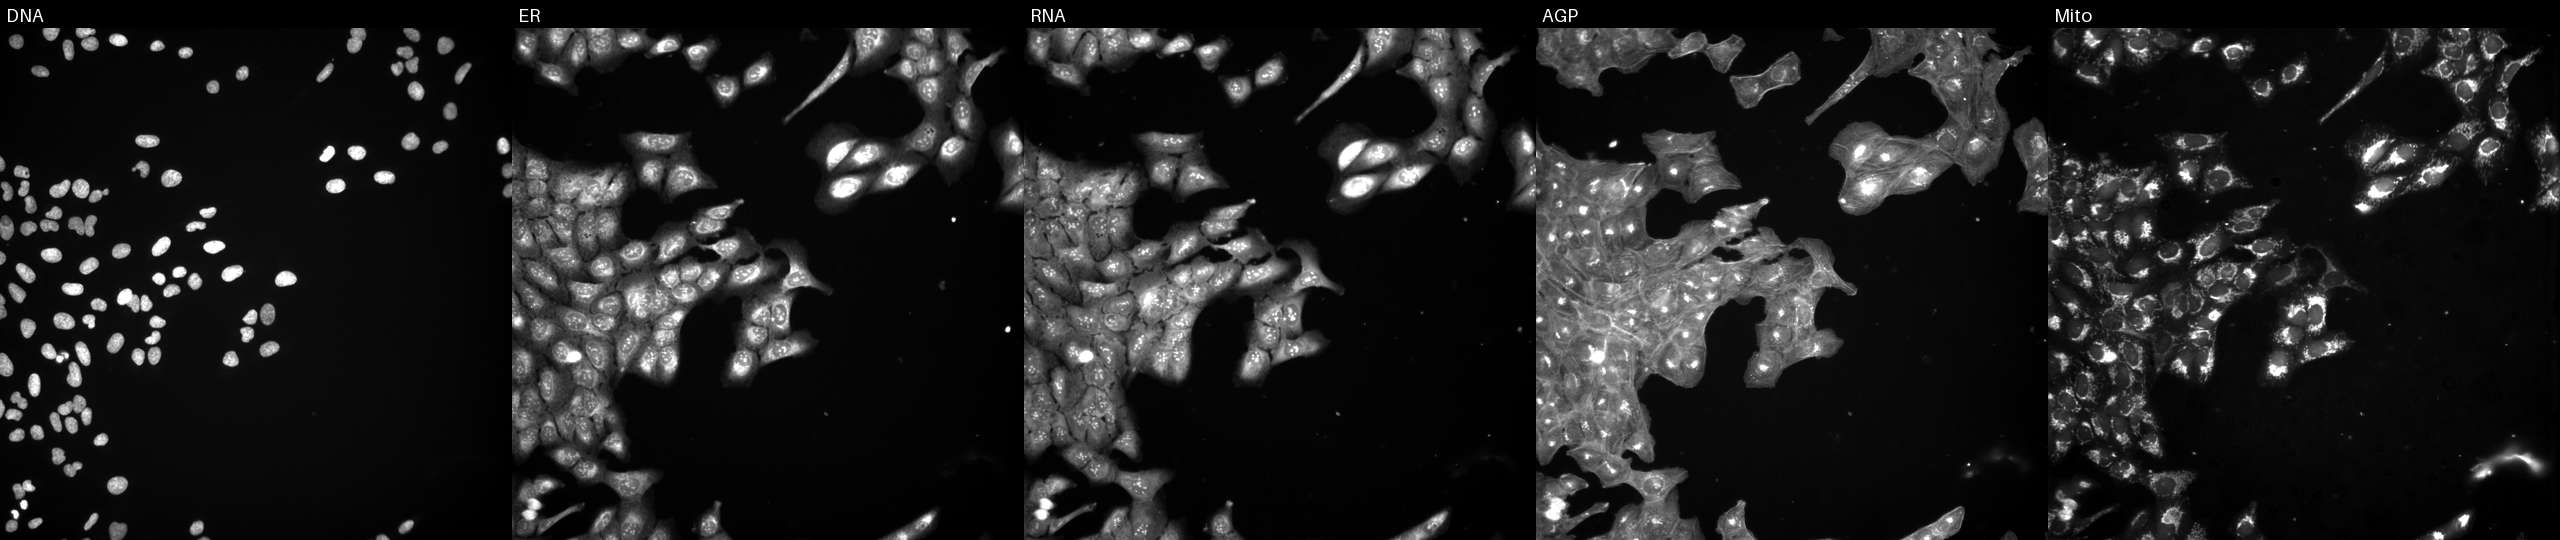
High-content fluorescence microscopy (Cell Painting). Cell line: U2OS. Perturbation: untreated (empty-well control) (JUMP id JCP2022_999999). From left to right: DNA, ER, RNA, AGP, and Mito. Source 3, plate BR5867a3, well K04.